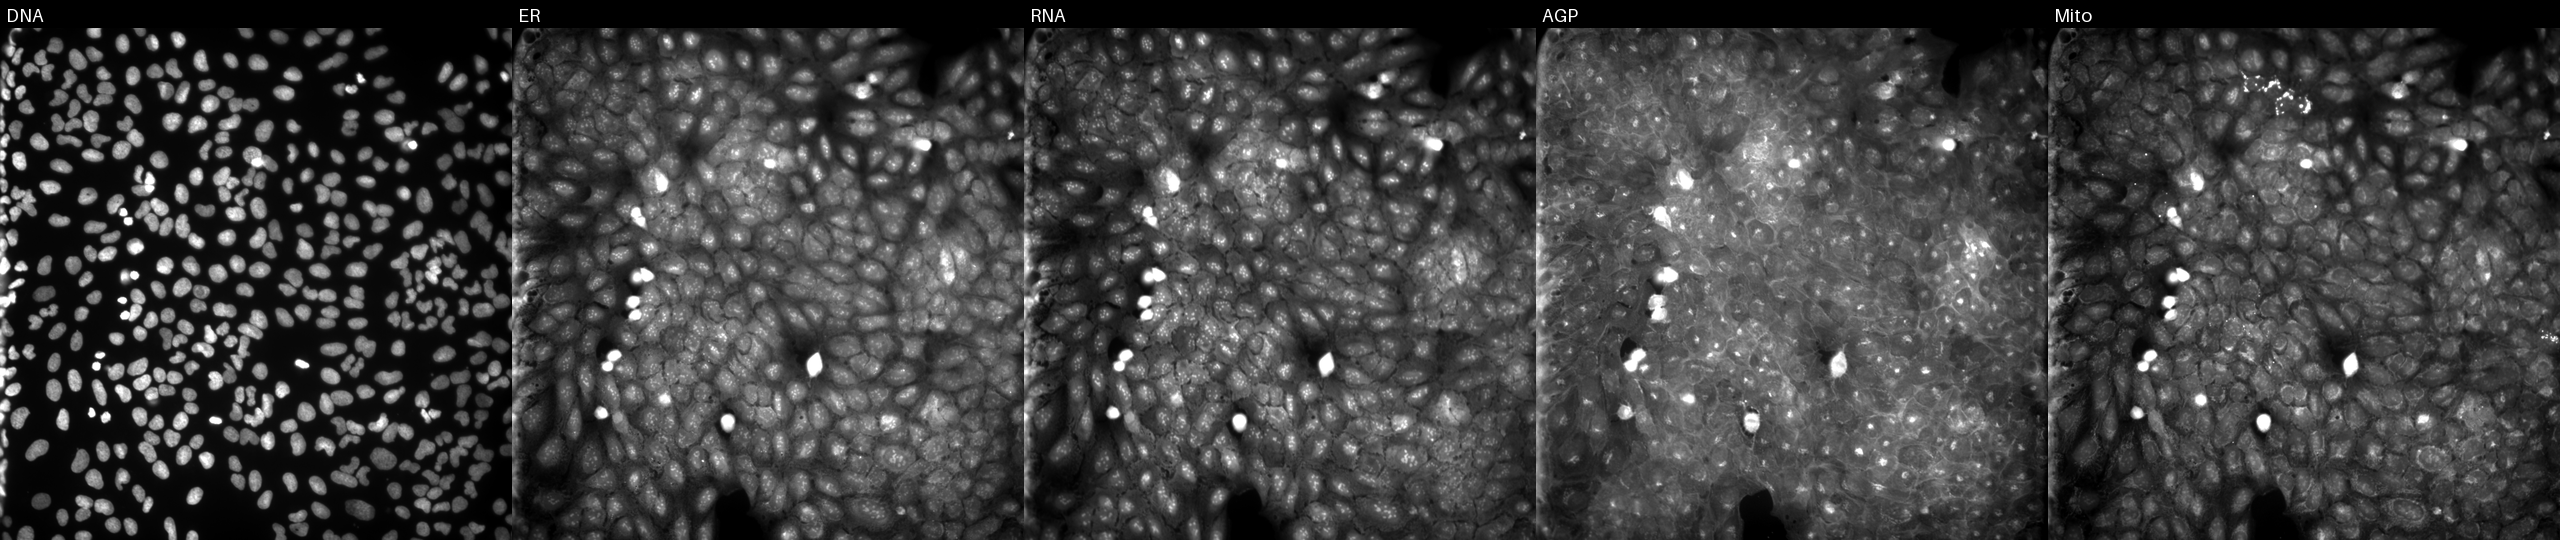
U2OS cells, Cell Painting assay, exposed to a small-molecule compound (InChIKey KAPSJWQZNXVRPL-UHFFFAOYSA-N) [SMILES: Cc1ccccc1OCCCC(=O)NCc1ccco1] (JUMP id JCP2022_043327). The five panels, left to right, show Hoechst 33342, concanavalin A, SYTO 14, phalloidin and WGA, MitoTracker. Each panel is percentile-stretched 16-bit fluorescence. Source 9, plate GR00003382, well Z10.